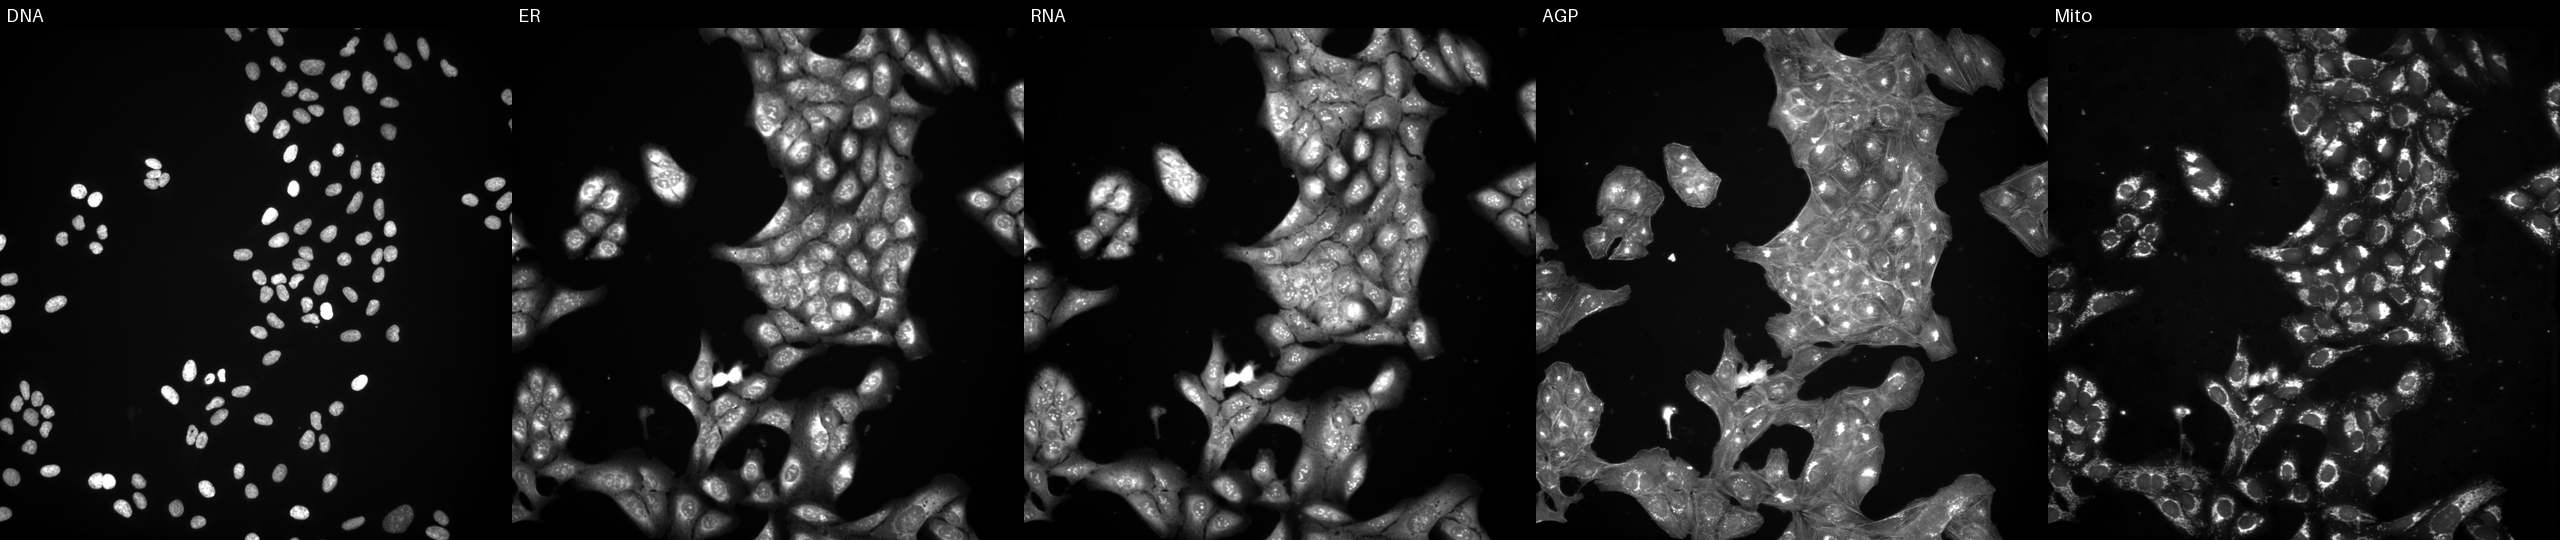
The five panels, left to right, show Hoechst 33342, concanavalin A, SYTO 14, phalloidin and WGA, MitoTracker. U2OS osteosarcoma cells treated with a small-molecule compound [SMILES: CCc1ccc(NC(=O)Cn2c(SC)nc3ccccc32)cc1] (JUMP id JCP2022_111170). Cell Painting assay, JUMP-CP dataset. Source 3, plate BR5867b3, well N17.